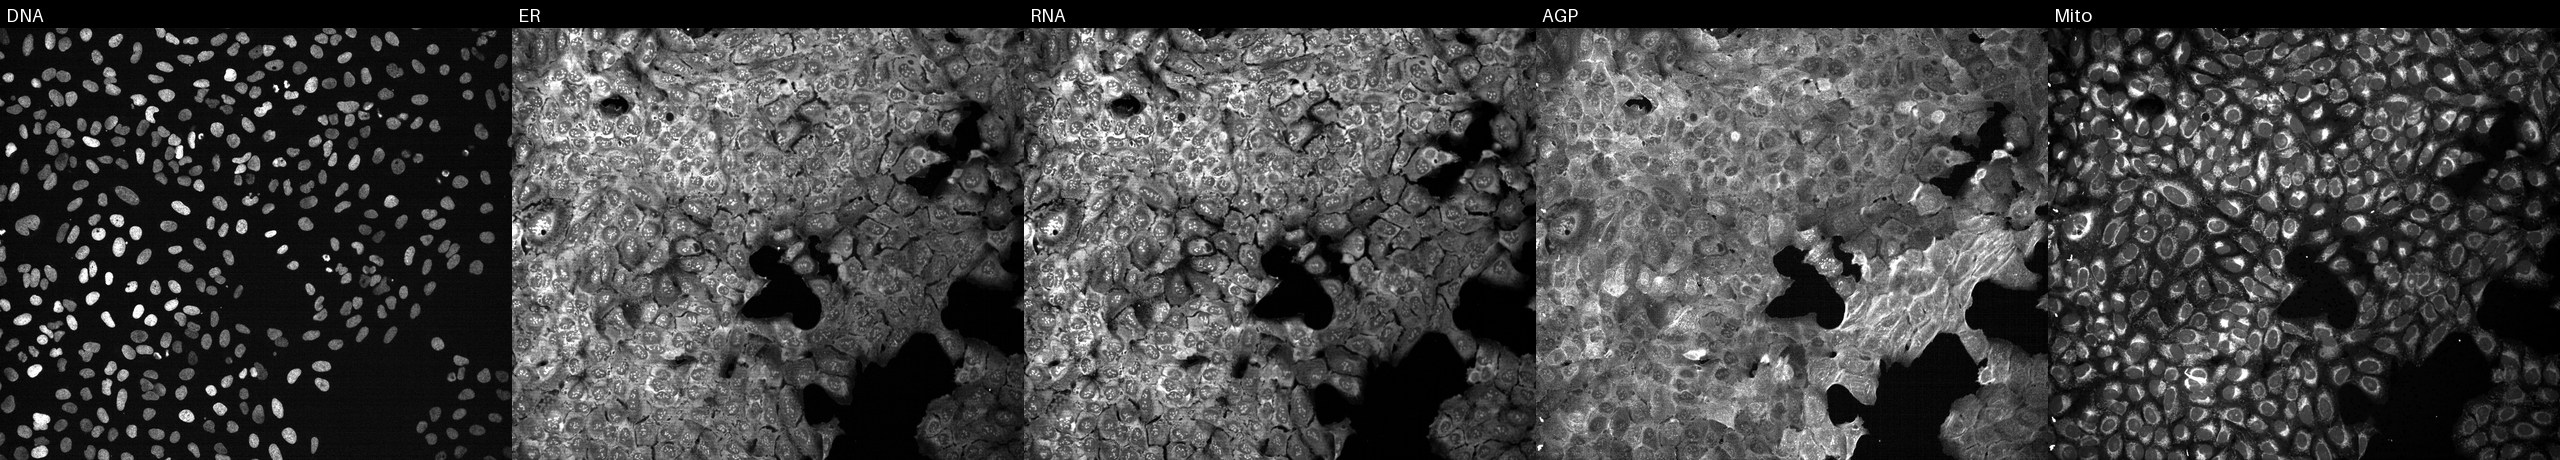
Five-channel Cell Painting image of U2OS cells following CRISPR knockout of SLC2A5. The five panels, left to right, show Hoechst 33342, concanavalin A, SYTO 14, phalloidin and WGA, MitoTracker.